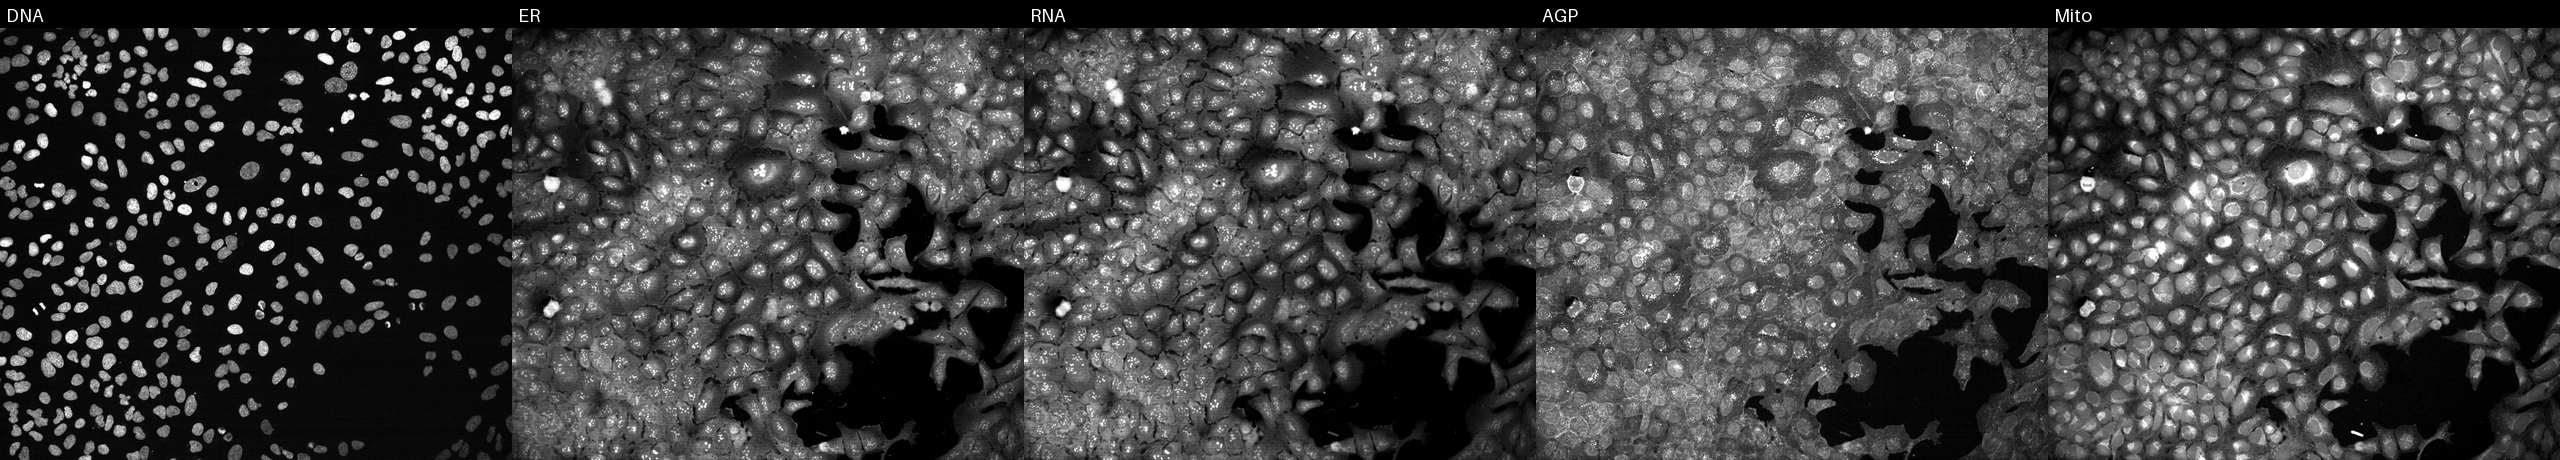
U2OS cells, Cell Painting assay, with CPN2 knocked out by CRISPR. Panels show, left to right, DNA, ER, RNA, AGP, and Mito. Each panel is percentile-stretched 16-bit fluorescence.